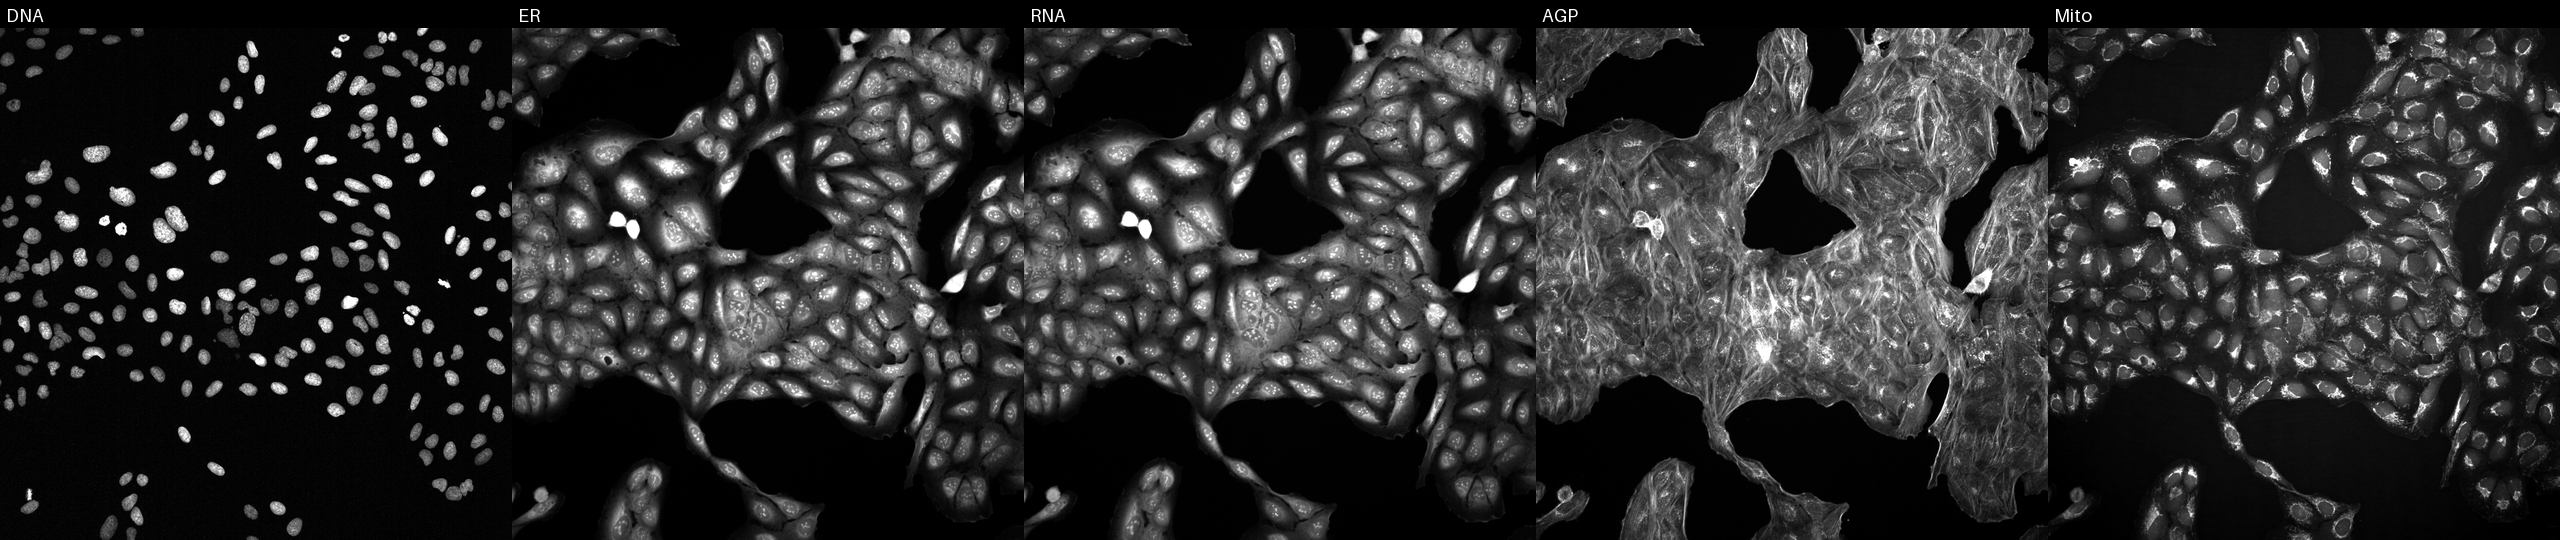
Channels (left→right): DNA, ER, RNA, AGP, and Mito. U2OS osteosarcoma cells with an unidentified perturbation (not annotated in JUMP metadata). Cell Painting assay, JUMP-CP dataset. Source 2, plate 1053601756, well F18.